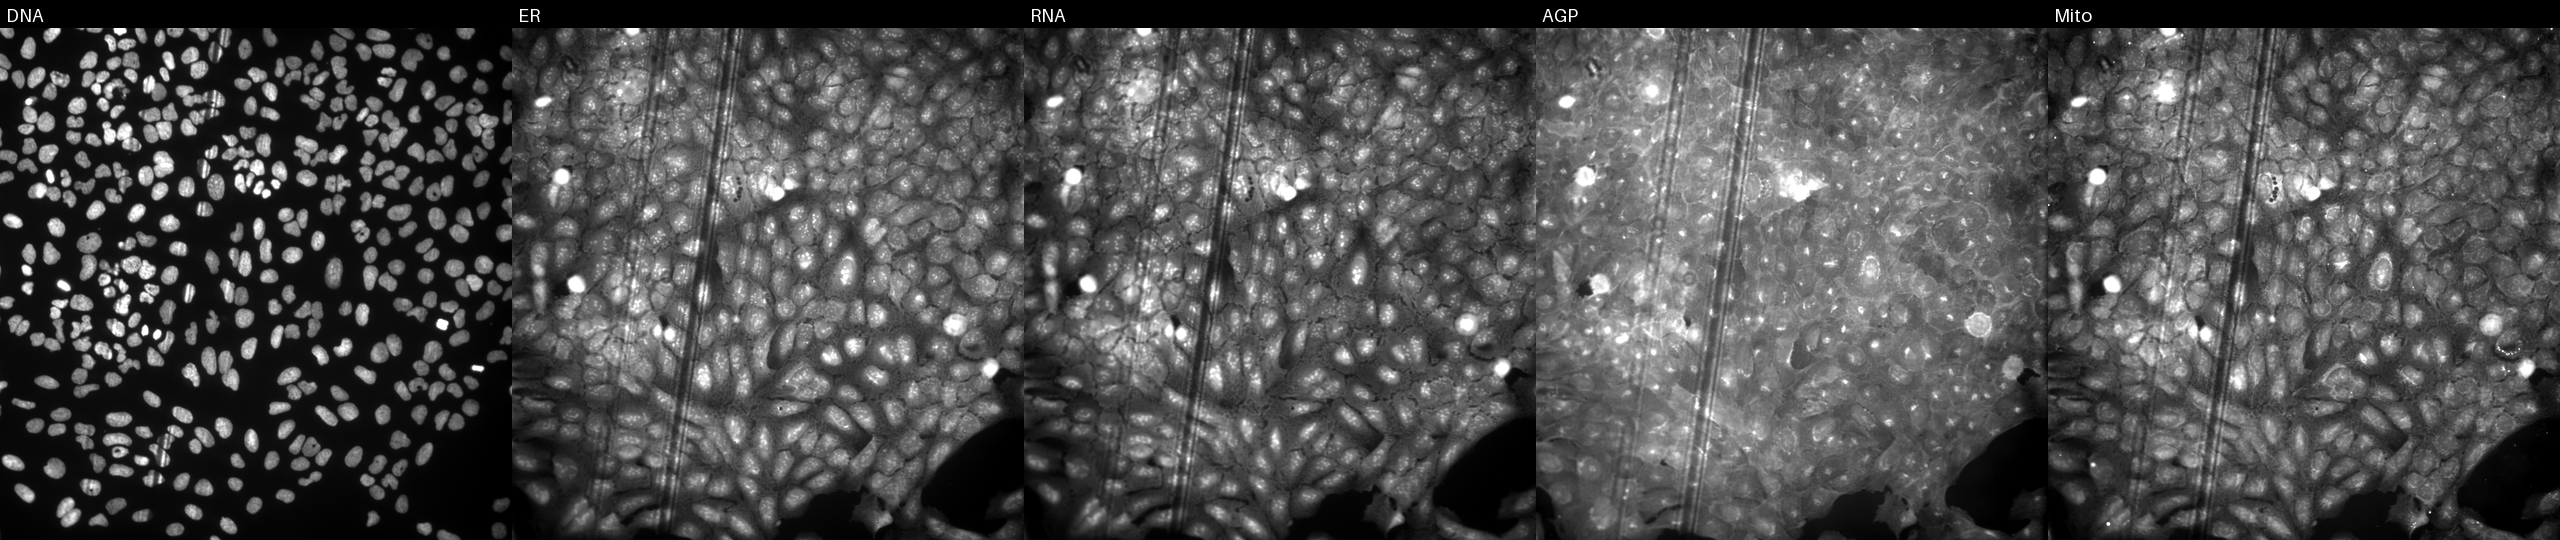
This image strip shows the five Cell Painting channels for a single field of U2OS cells exposed to DMSO alone as a negative control. From left to right: Hoechst 33342, concanavalin A, SYTO 14, phalloidin and WGA, MitoTracker.